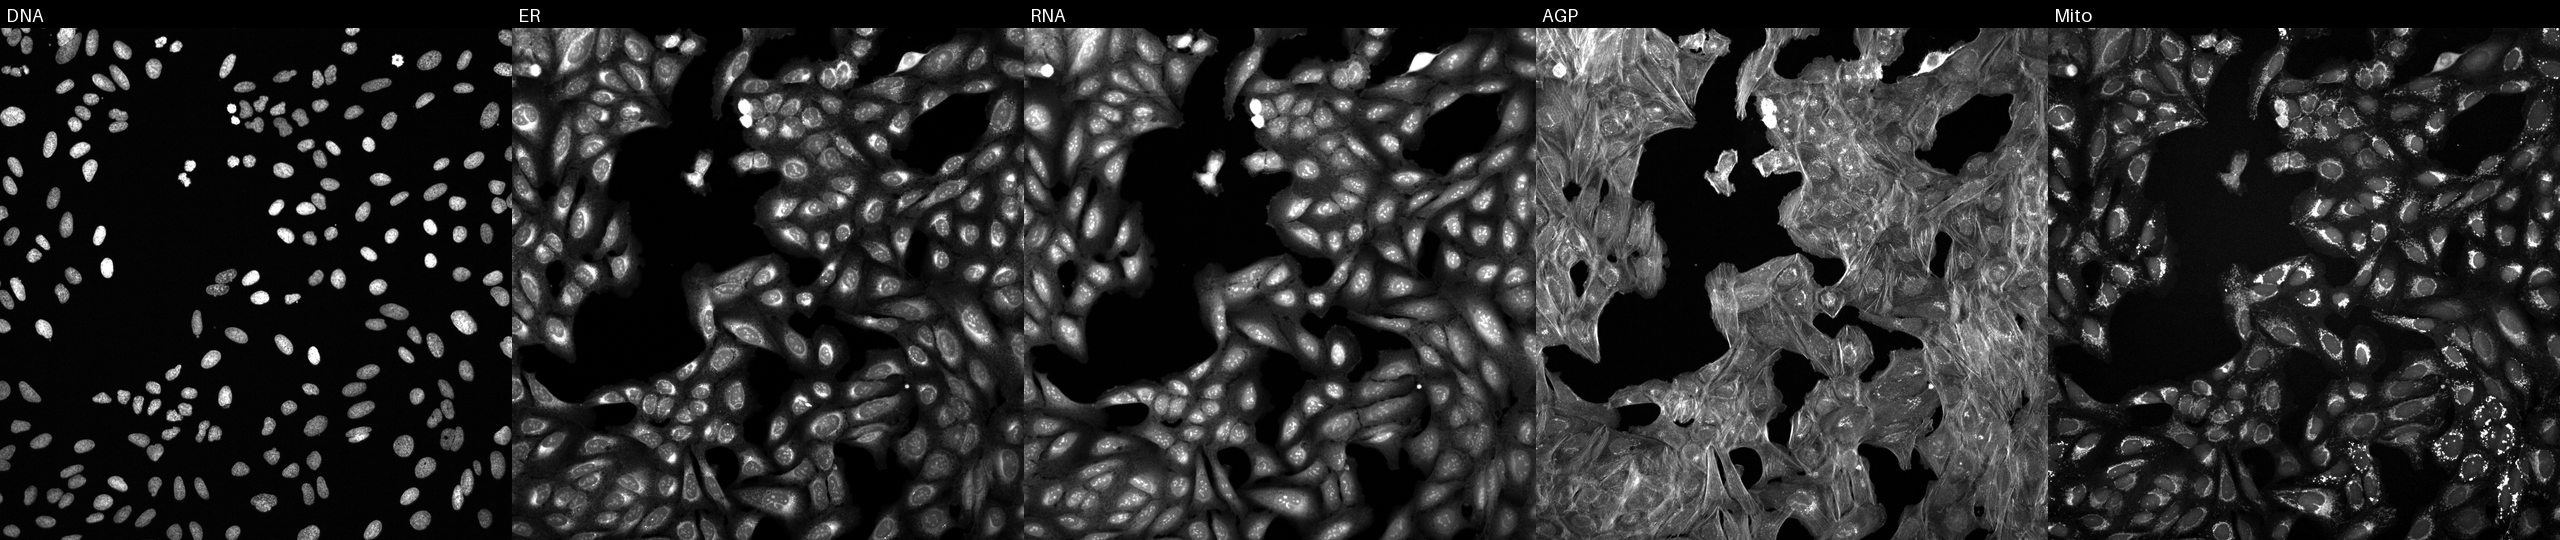
Panels show, left to right, DNA (nuclei); ER (endoplasmic reticulum); RNA (nucleoli and cytoplasmic RNA); AGP (actin cytoskeleton, Golgi, and plasma membrane); Mito (mitochondria). U2OS osteosarcoma cells exposed to a small-molecule compound [SMILES: Cc1oc2ncnc(N3CCCCC3)c2c1C(=O)NCCC(C)C] (JUMP id JCP2022_028064). Cell Painting assay, JUMP-CP dataset.